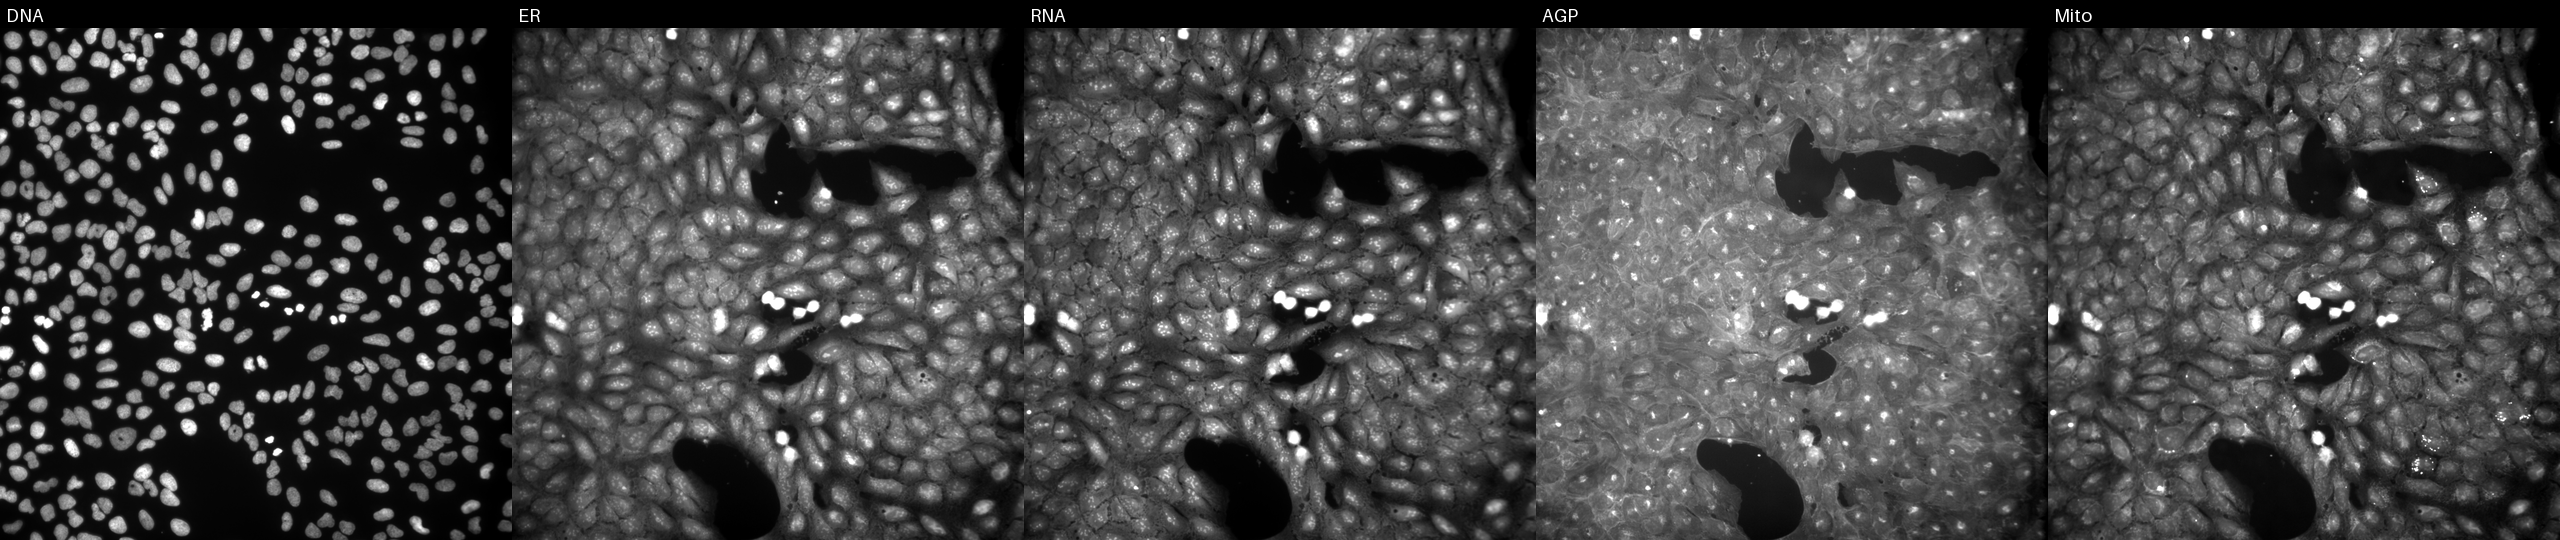
JUMP Cell Painting — COMPOUND plate. U2OS cells treated with aloxistatin (positive-control compound). The five panels, left to right, show DNA (nuclei); ER (endoplasmic reticulum); RNA (nucleoli and cytoplasmic RNA); AGP (actin cytoskeleton, Golgi, and plasma membrane); Mito (mitochondria).